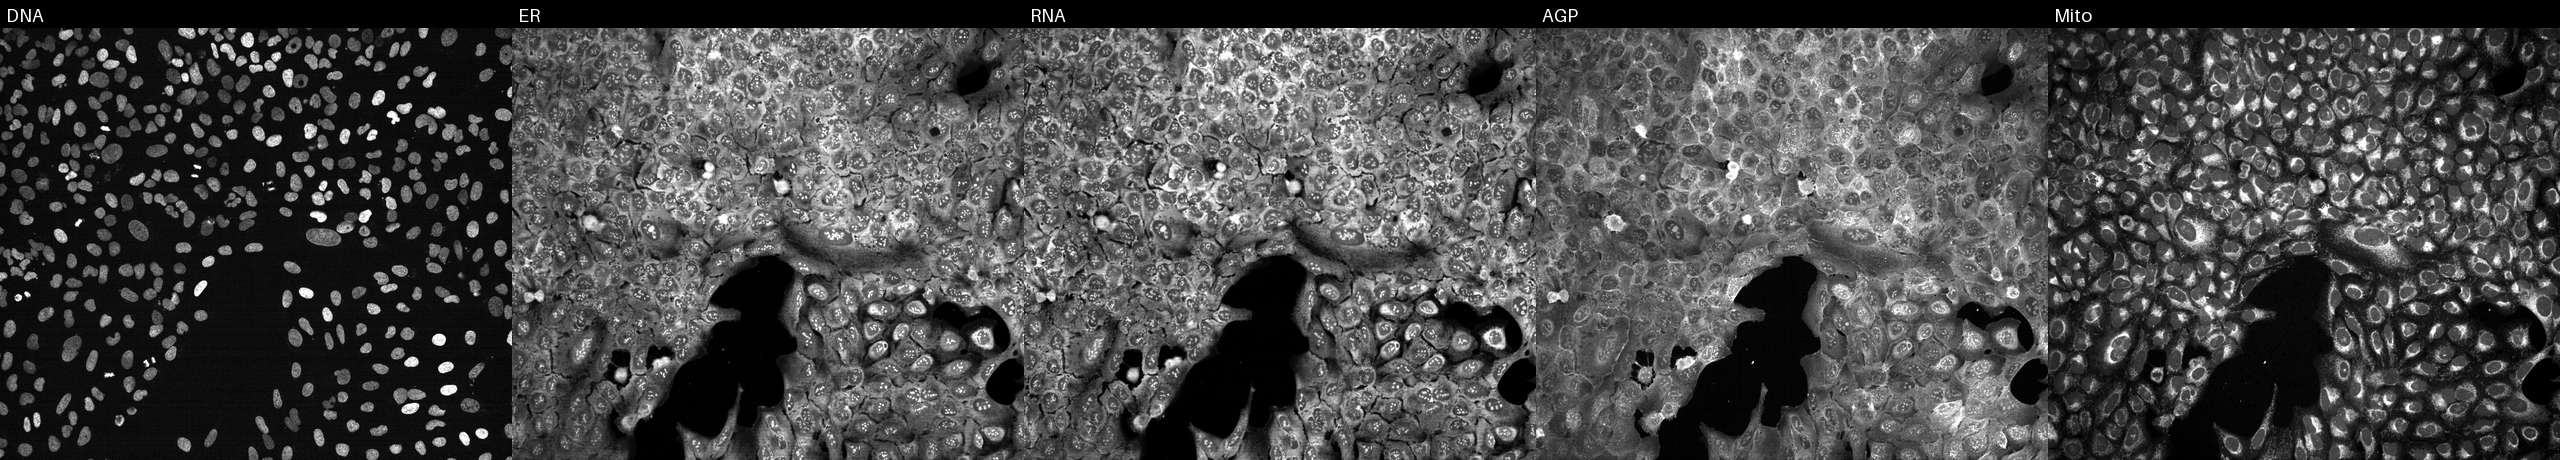
This image strip shows the five Cell Painting channels for a single field of U2OS cells following CRISPR knockout of GALNT12. Channels (left→right): DNA, ER, RNA, AGP, and Mito.